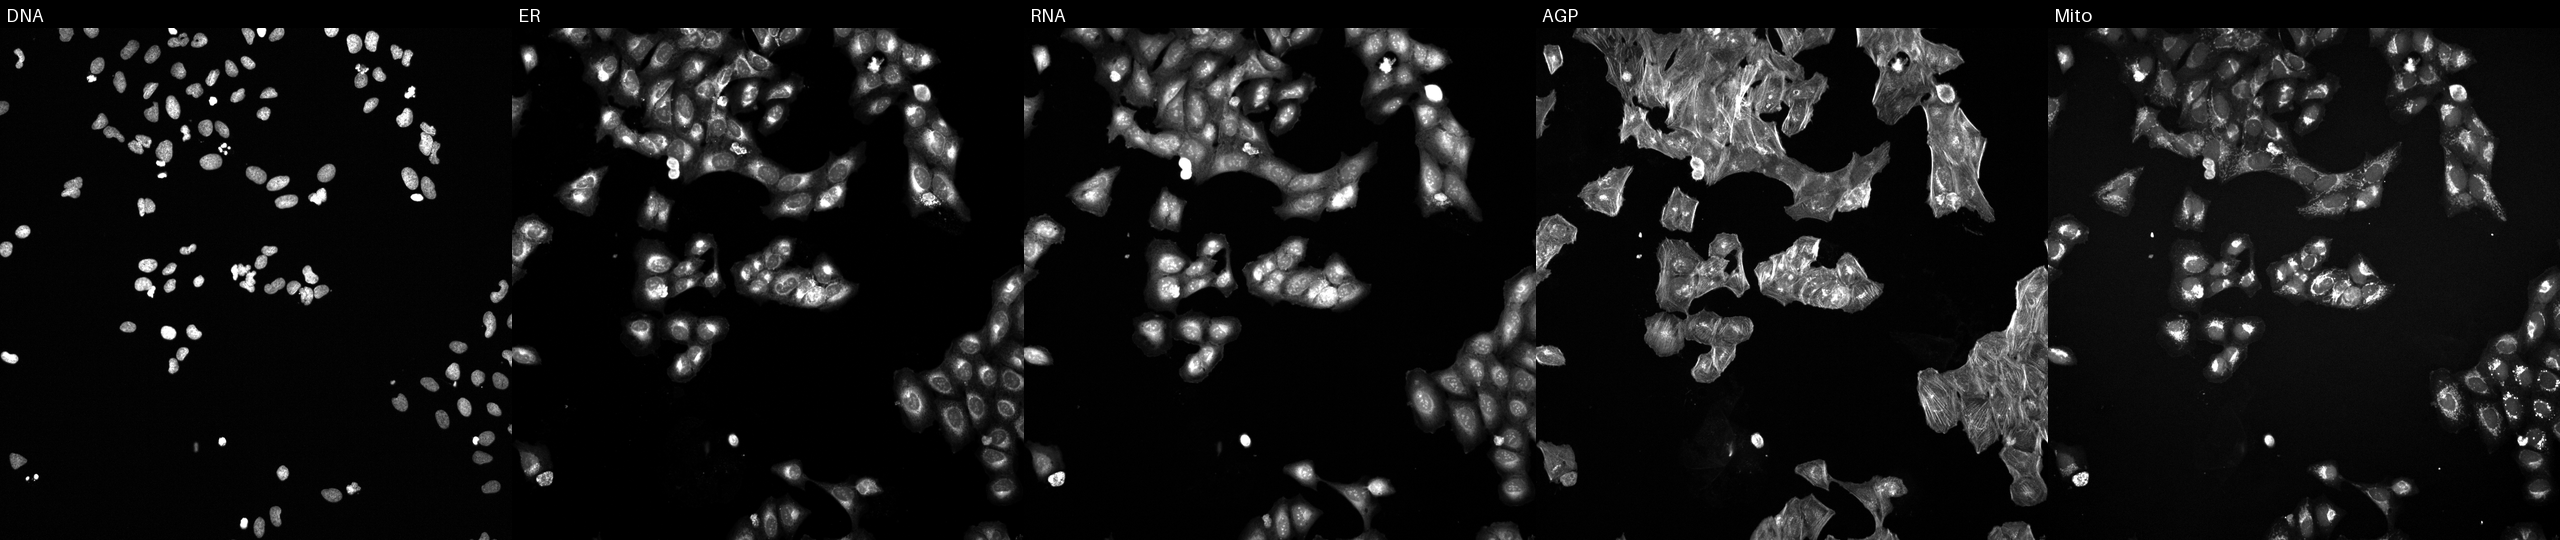
High-content fluorescence microscopy (Cell Painting). Cell line: U2OS. Perturbation: exposed to the positive-control compound NVS-PAK1-1. The five panels, left to right, show Hoechst 33342, concanavalin A, SYTO 14, phalloidin and WGA, MitoTracker.